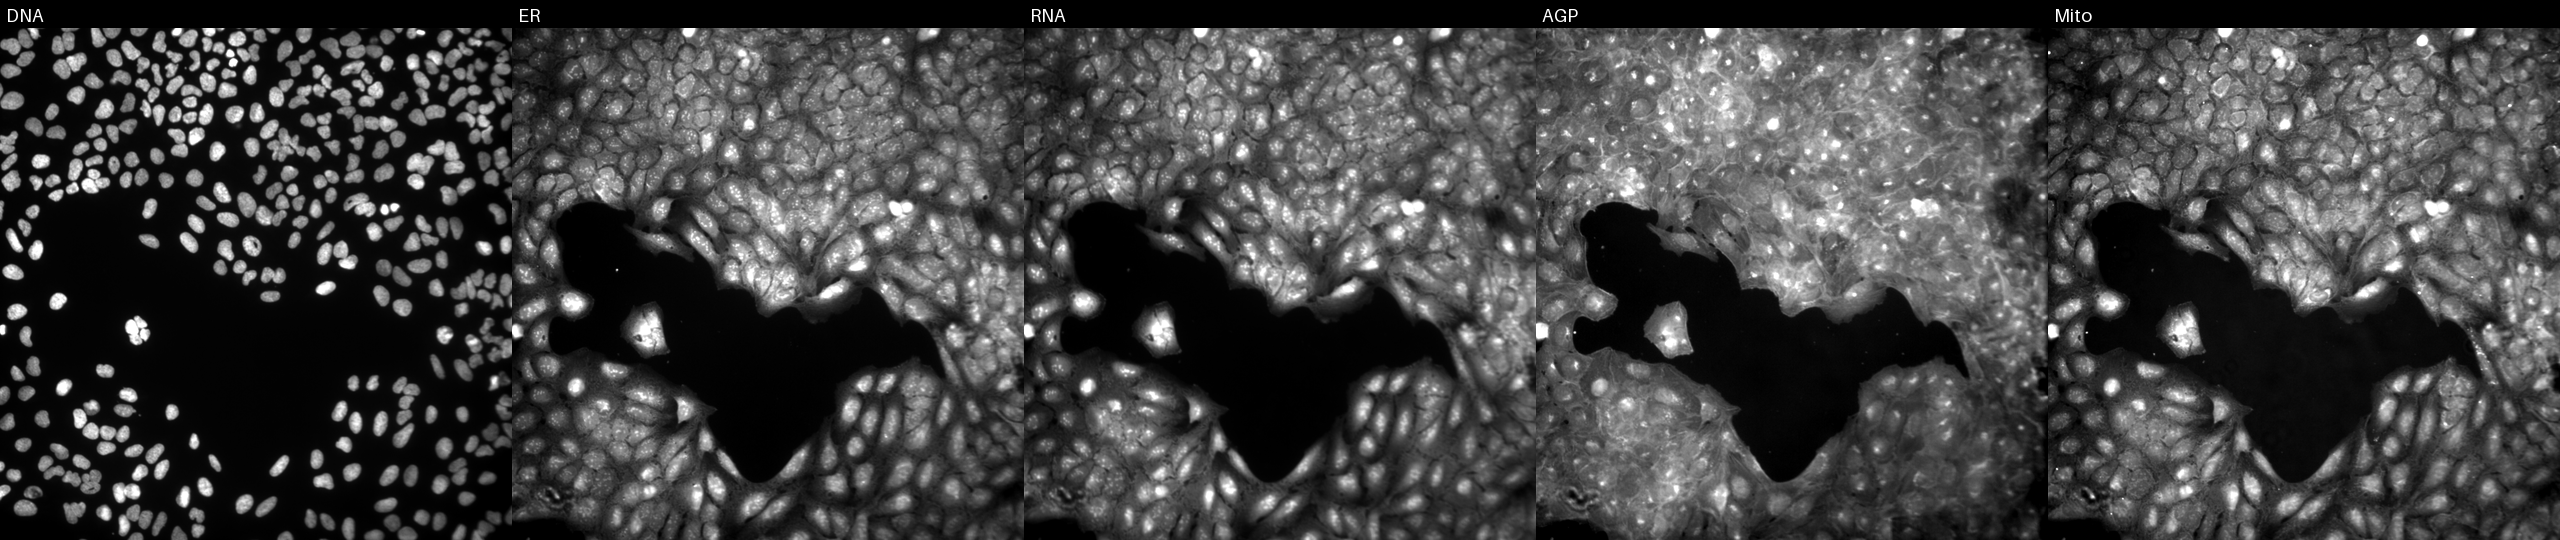
High-content fluorescence microscopy (Cell Painting). Cell line: U2OS. Perturbation: perturbed with a small-molecule compound [SMILES: Cn1ncc([N+](=O)[O-])c1C(=O)NCc1ccccc1]. Panels show, left to right, Hoechst 33342, concanavalin A, SYTO 14, phalloidin and WGA, MitoTracker.